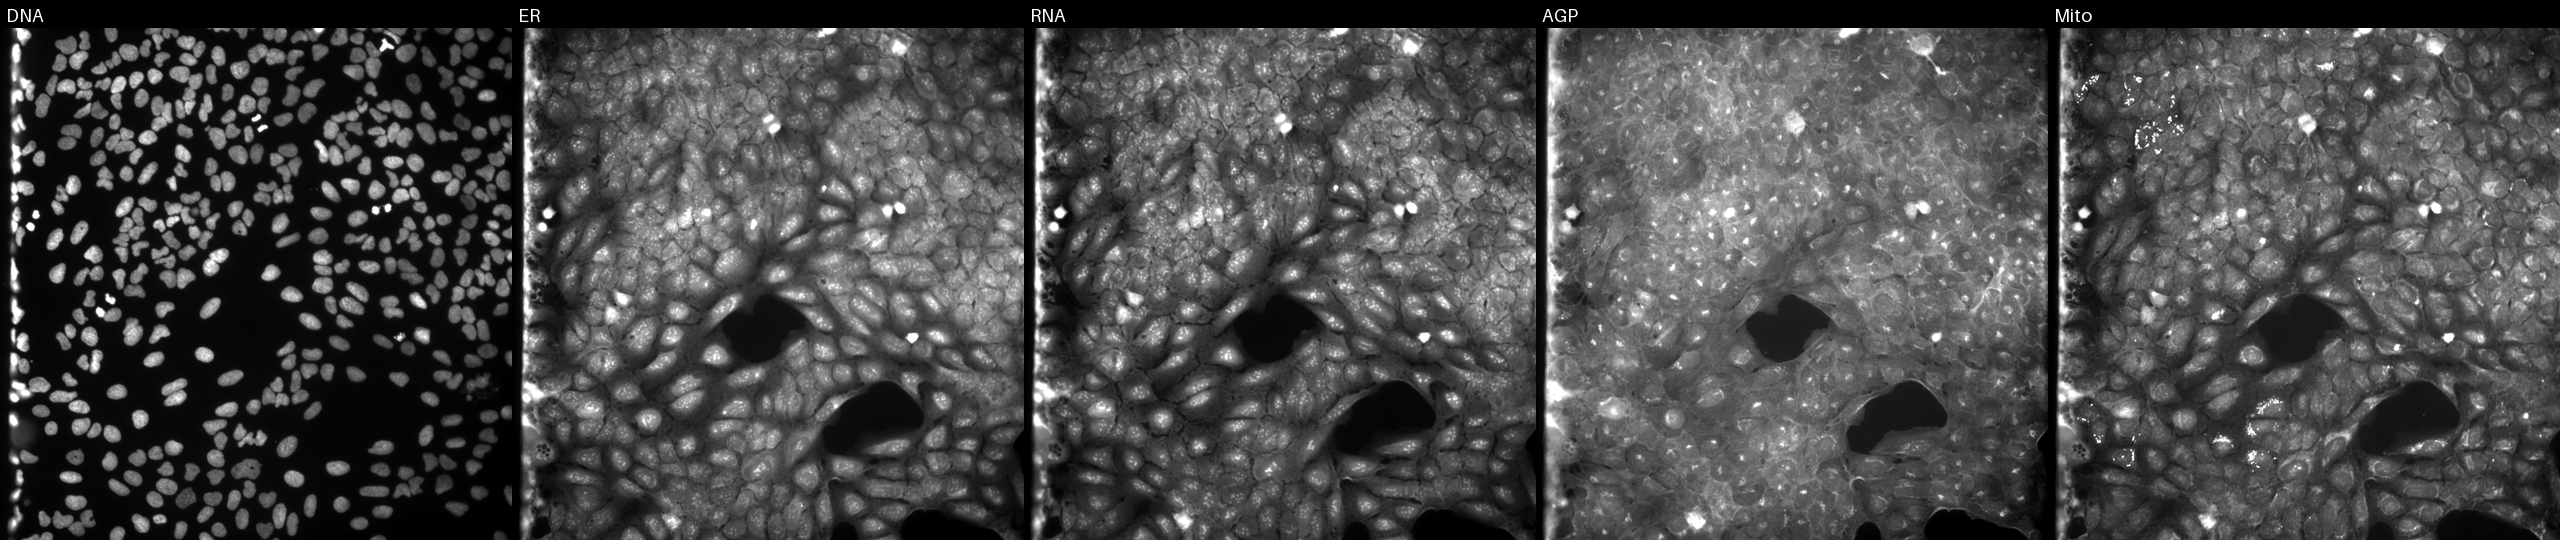
Five-channel Cell Painting image of U2OS cells perturbed with a small-molecule compound (InChIKey JDUOWTVWTCBWQB-UHFFFAOYSA-N) [SMILES: COc1ccc2[nH]c(=NC(=O)c3ccc(C)c(C)c3)sc2c1] (JUMP id JCP2022_039110). The five panels, left to right, show DNA, ER, RNA, AGP, and Mito.